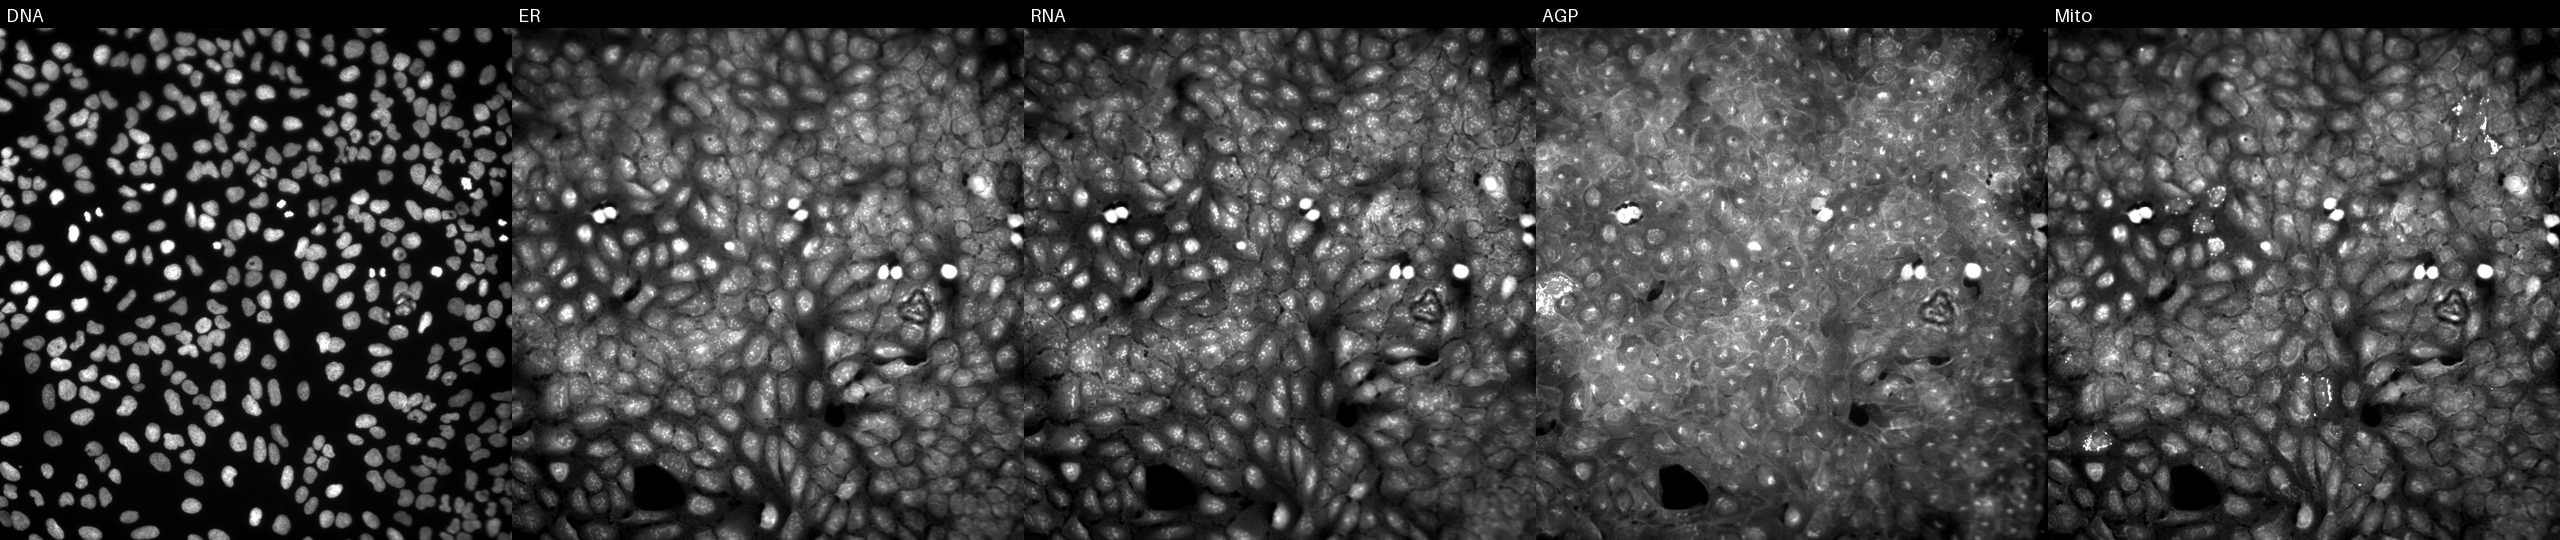
JUMP Cell Painting — COMPOUND plate. U2OS cells exposed to a small-molecule compound (InChIKey PZGWUROEALRBFV-UHFFFAOYSA-N). The five panels, left to right, show DNA (nuclei); ER (endoplasmic reticulum); RNA (nucleoli and cytoplasmic RNA); AGP (actin cytoskeleton, Golgi, and plasma membrane); Mito (mitochondria).